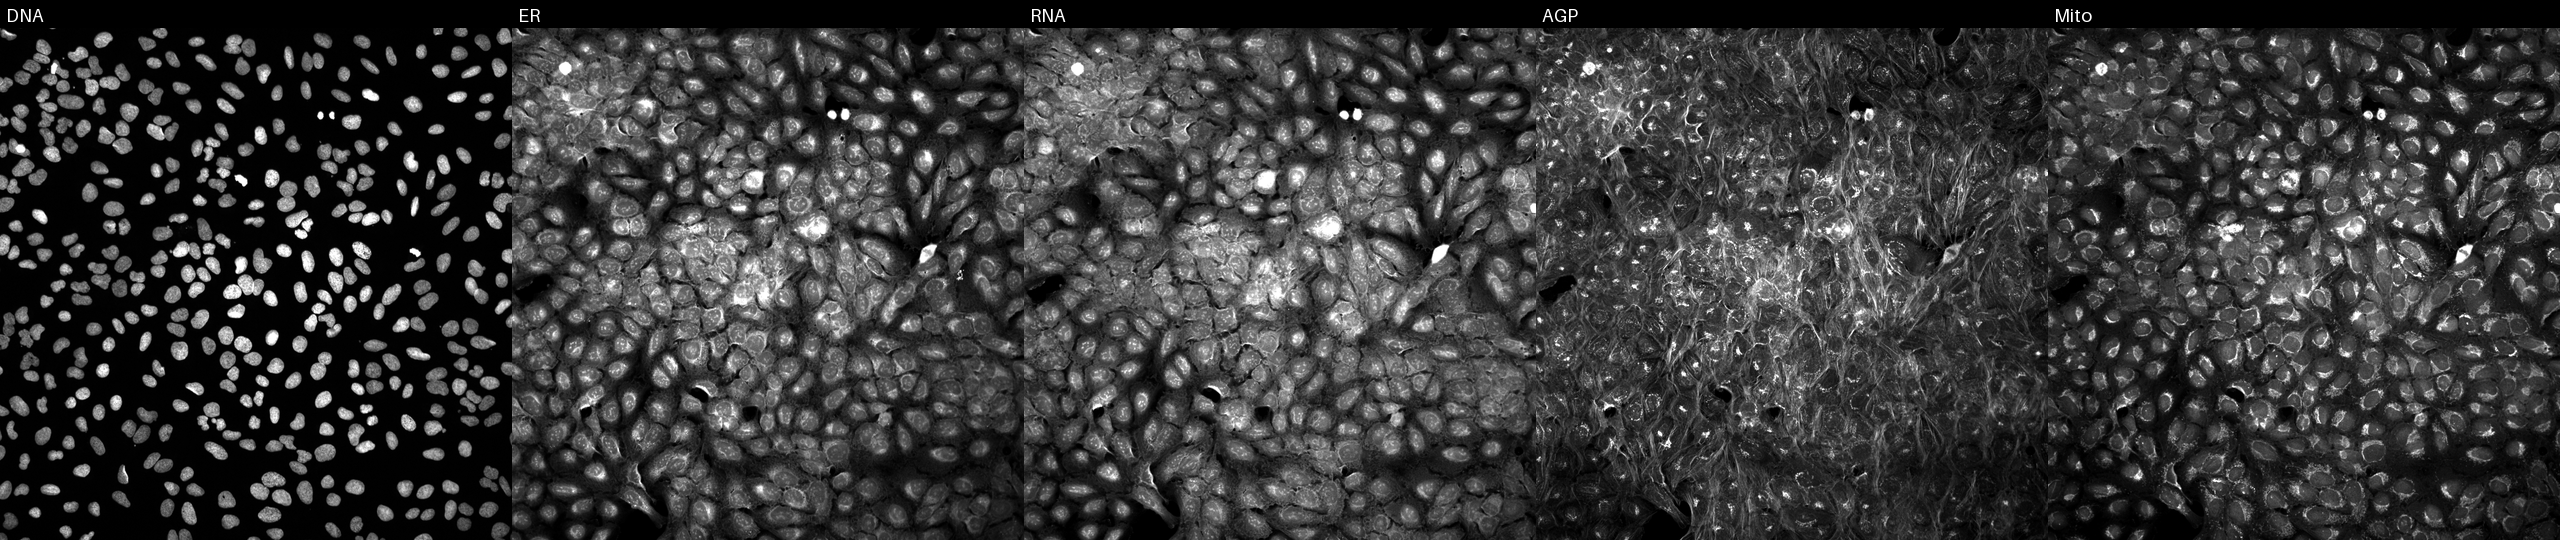
JUMP Cell Painting — TARGET2 plate. U2OS cells perturbed with a small-molecule compound (InChIKey LRRMQNGSYOUANY-UHFFFAOYSA-N) (JUMP id JCP2022_051319). From left to right: Hoechst 33342, concanavalin A, SYTO 14, phalloidin and WGA, MitoTracker. Source 5, plate ACPJUM012, well K19.